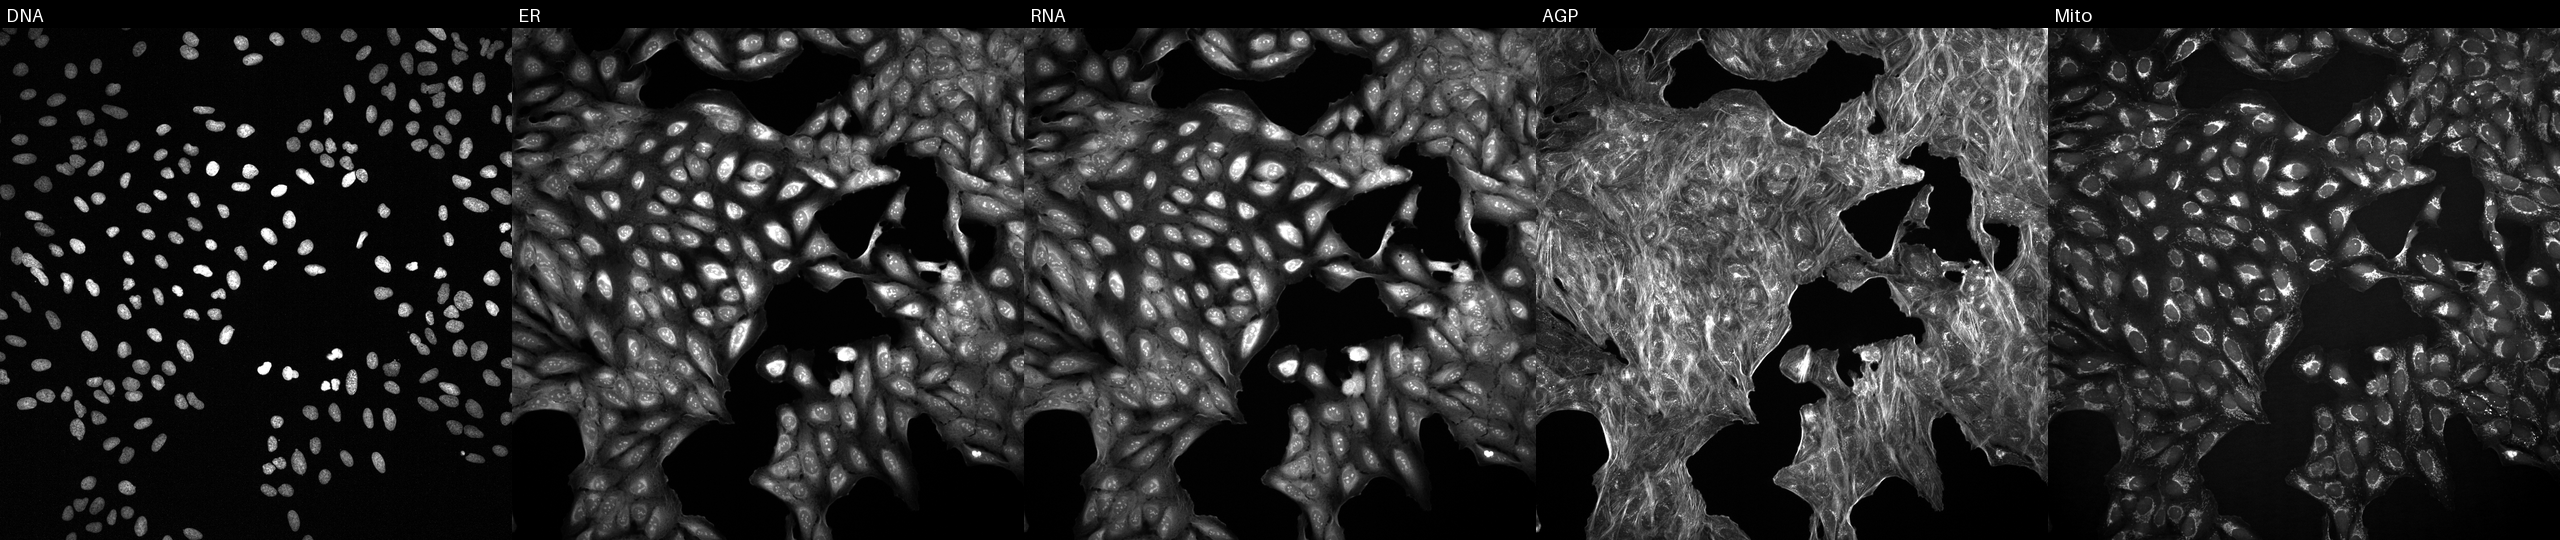
U2OS cells, Cell Painting assay, with an unidentified perturbation (not annotated in JUMP metadata). Channels (left→right): DNA, ER, RNA, AGP, and Mito. Each panel is percentile-stretched 16-bit fluorescence. Source 2, plate 1053601756, well N05.